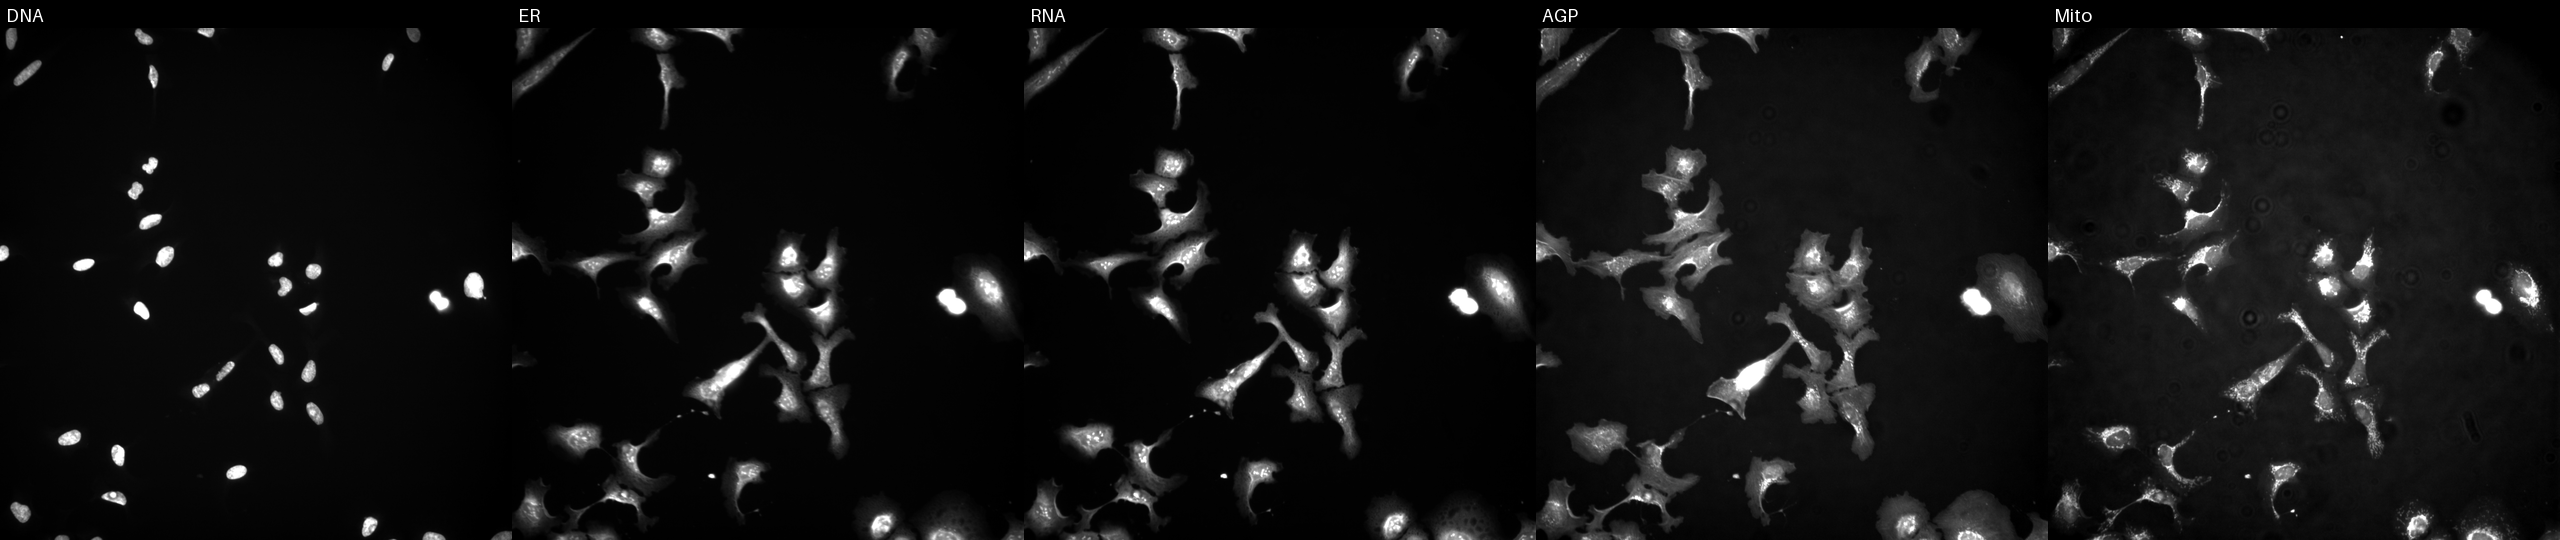
JUMP Cell Painting — ORF plate. U2OS cells overexpressing ZBTB1 via ORF transduction (JUMP id JCP2022_902529). Channels (left→right): DNA, ER, RNA, AGP, and Mito. Source 4, plate BR00124787, well J11.